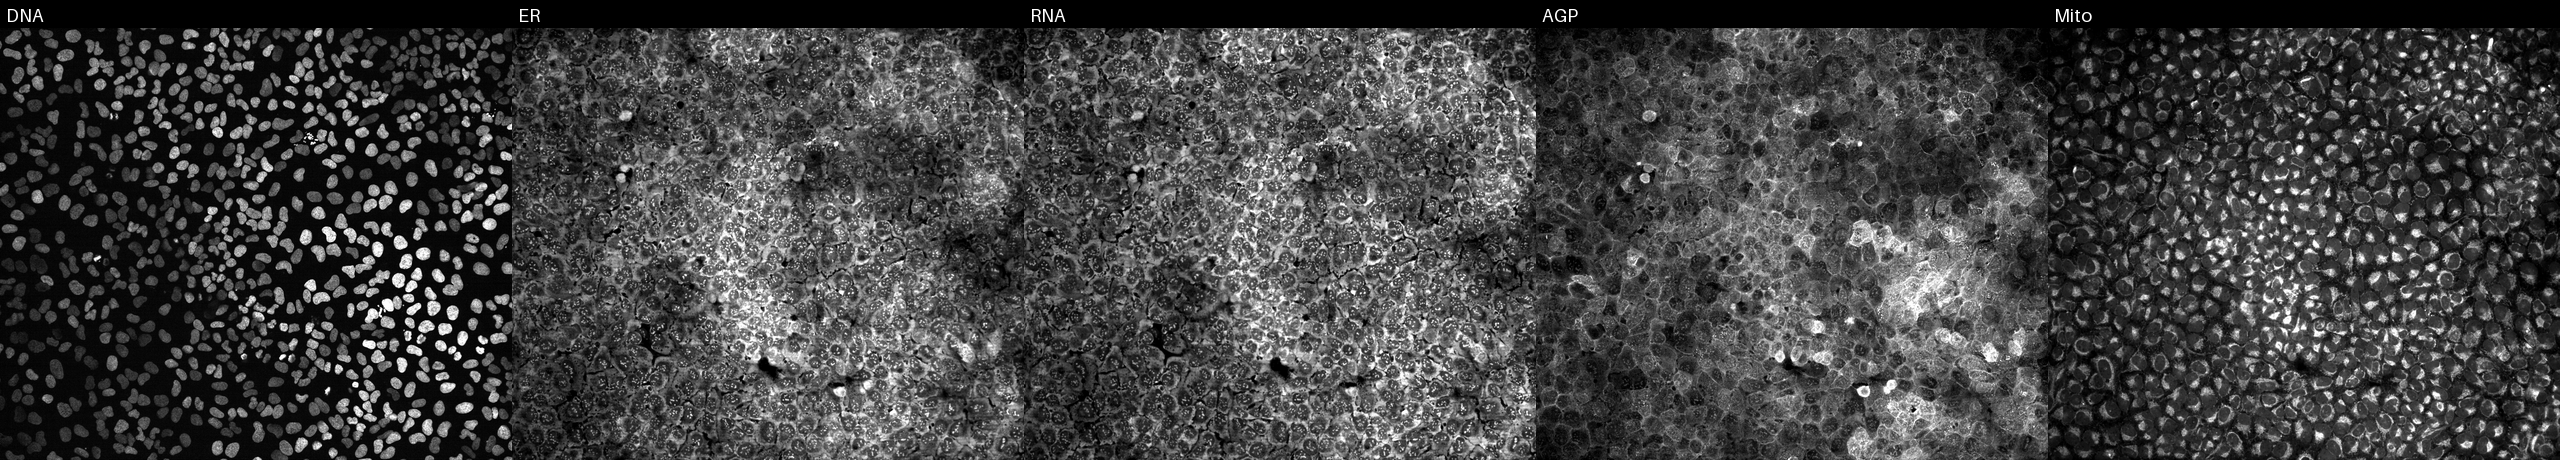
This image strip shows the five Cell Painting channels for a single field of U2OS cells with no CRISPR guide (negative control) (JUMP id JCP2022_800001). Channels (left→right): Hoechst 33342, concanavalin A, SYTO 14, phalloidin and WGA, MitoTracker. Source 13, plate CP-CC9-R4-04, well E02.